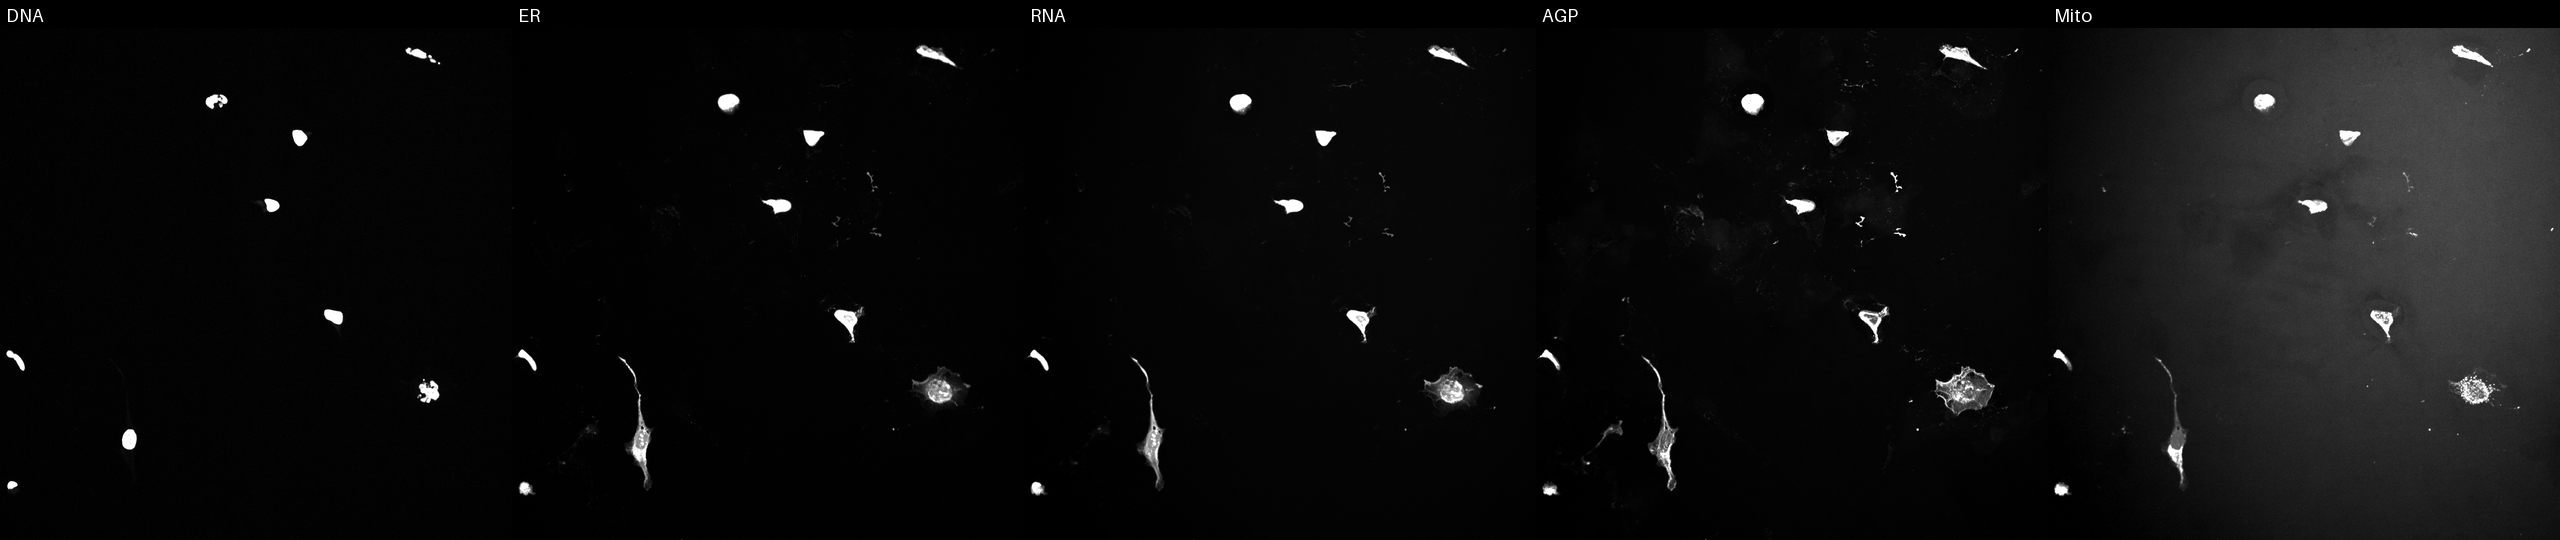
This image strip shows the five Cell Painting channels for a single field of U2OS cells perturbed with a small-molecule compound (InChIKey XQVVPGYIWAGRNI-UHFFFAOYSA-N) [SMILES: CCC1C(=O)N(C)c2c[nH]c(=Nc3ccc(C(=O)NC4CCN(C)CC4)cc3OC)nc2N1C1CCCC1] (JUMP id JCP2022_105442). The five panels, left to right, show DNA (nuclei); ER (endoplasmic reticulum); RNA (nucleoli and cytoplasmic RNA); AGP (actin cytoskeleton, Golgi, and plasma membrane); Mito (mitochondria). Source 10, plate Dest210726-160150, well J20.